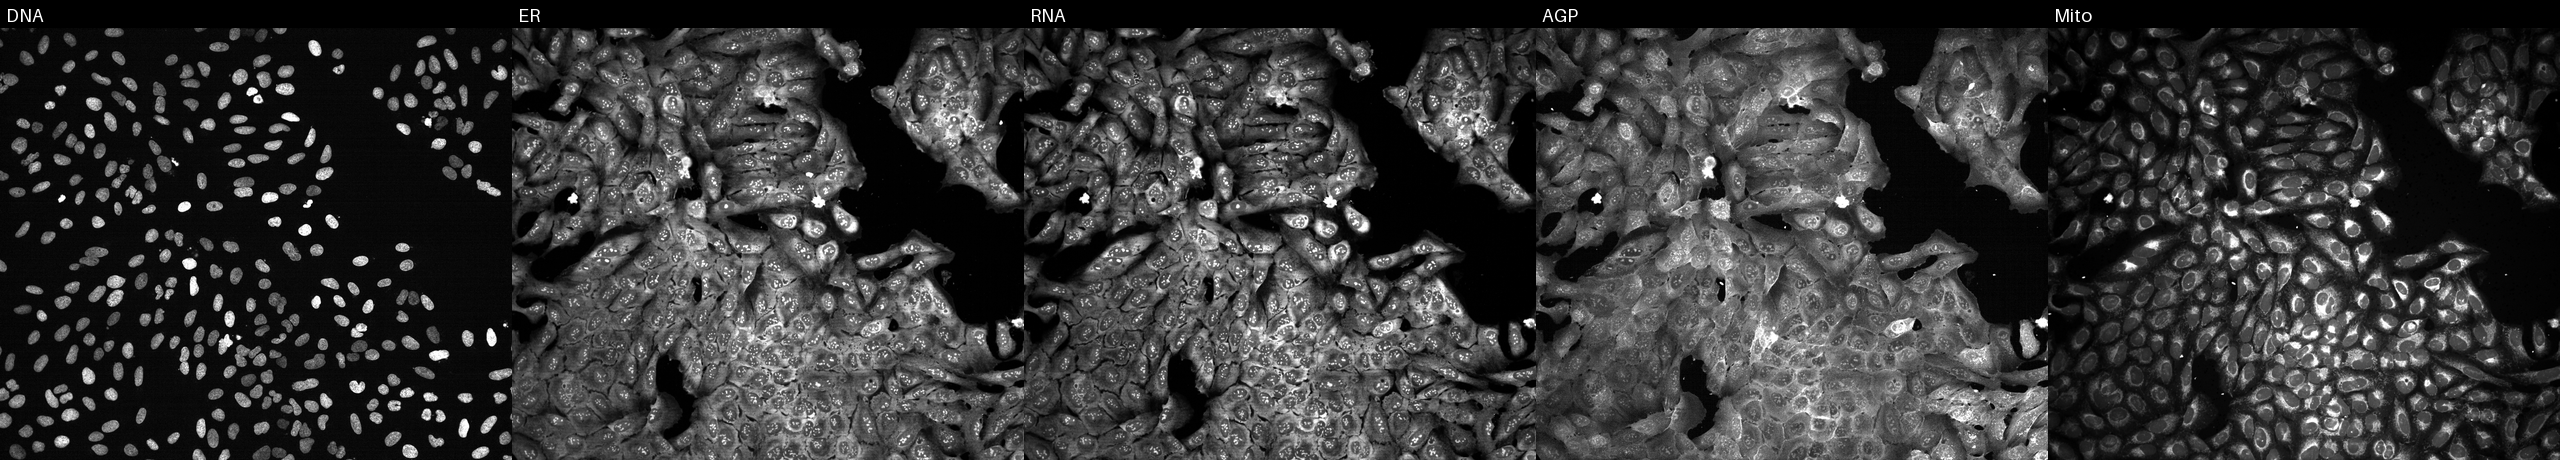
High-content fluorescence microscopy (Cell Painting). Cell line: U2OS. Perturbation: CRISPR-edited to disrupt EXOSC7. Panels show, left to right, DNA, ER, RNA, AGP, and Mito.